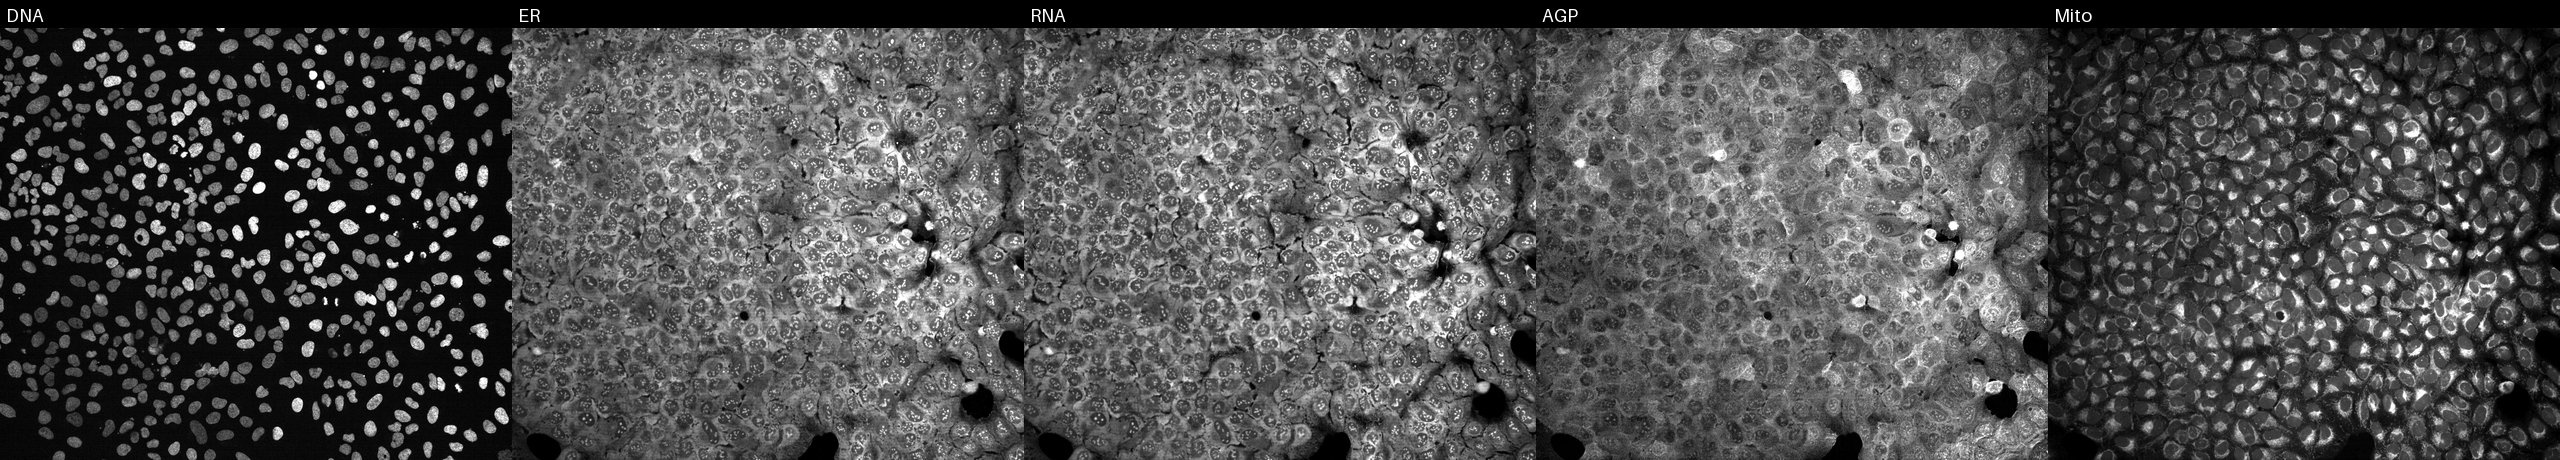
From left to right: Hoechst 33342, concanavalin A, SYTO 14, phalloidin and WGA, MitoTracker. U2OS osteosarcoma cells CRISPR-edited to disrupt ISG20L2 (JUMP id JCP2022_803478). Cell Painting assay, JUMP-CP dataset.